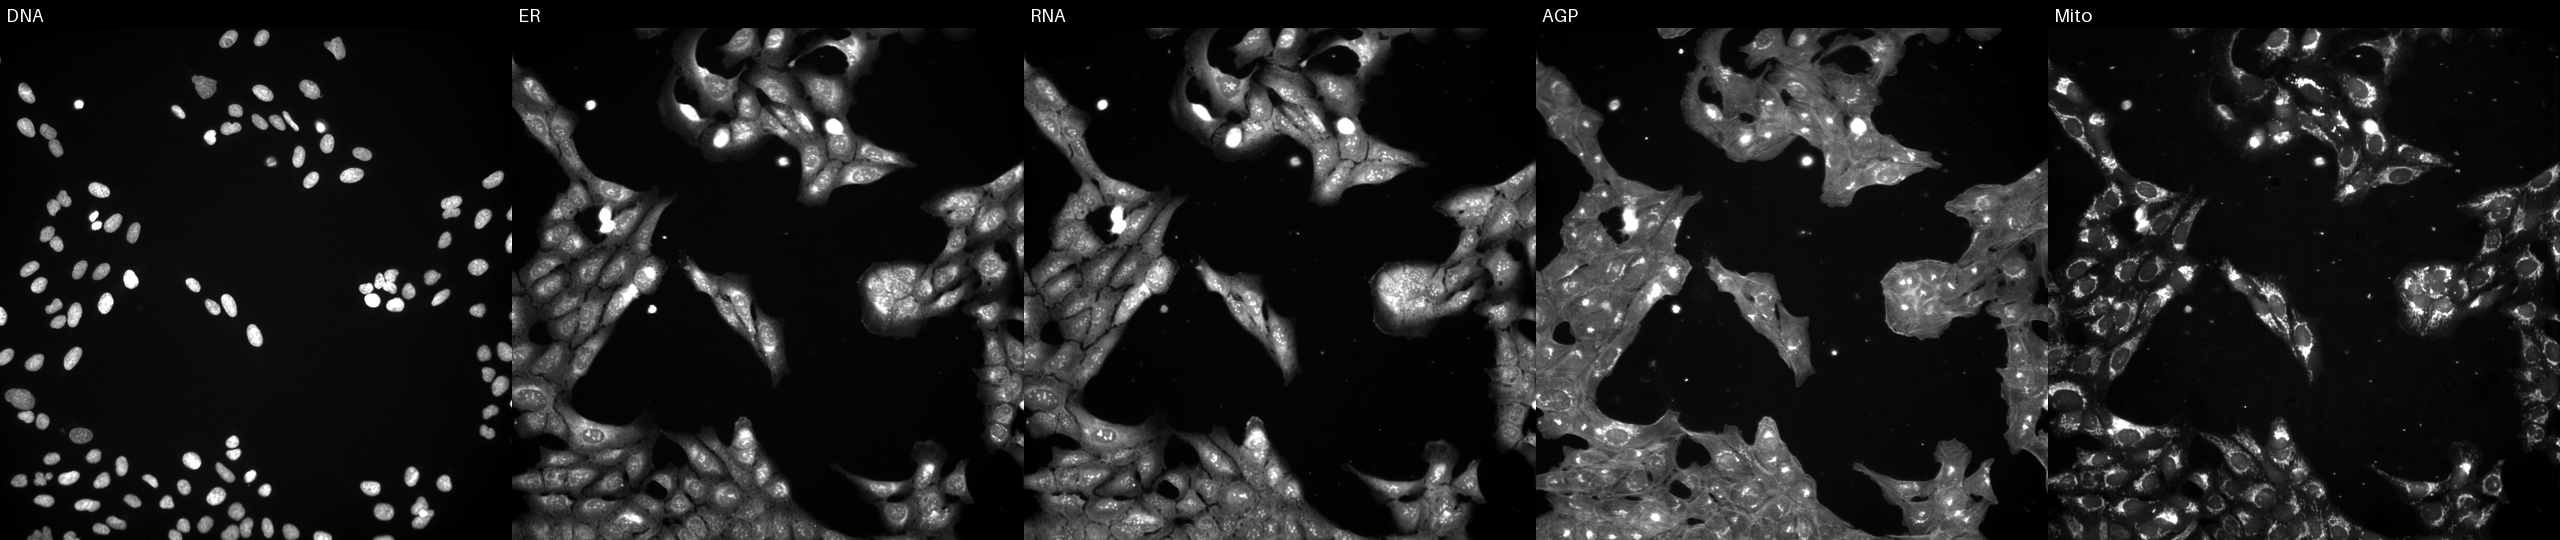
High-content fluorescence microscopy (Cell Painting). Cell line: U2OS. Perturbation: treated with a small-molecule compound (InChIKey BGVLELSCIHASRV-UHFFFAOYSA-N). Channels (left→right): Hoechst 33342, concanavalin A, SYTO 14, phalloidin and WGA, MitoTracker.